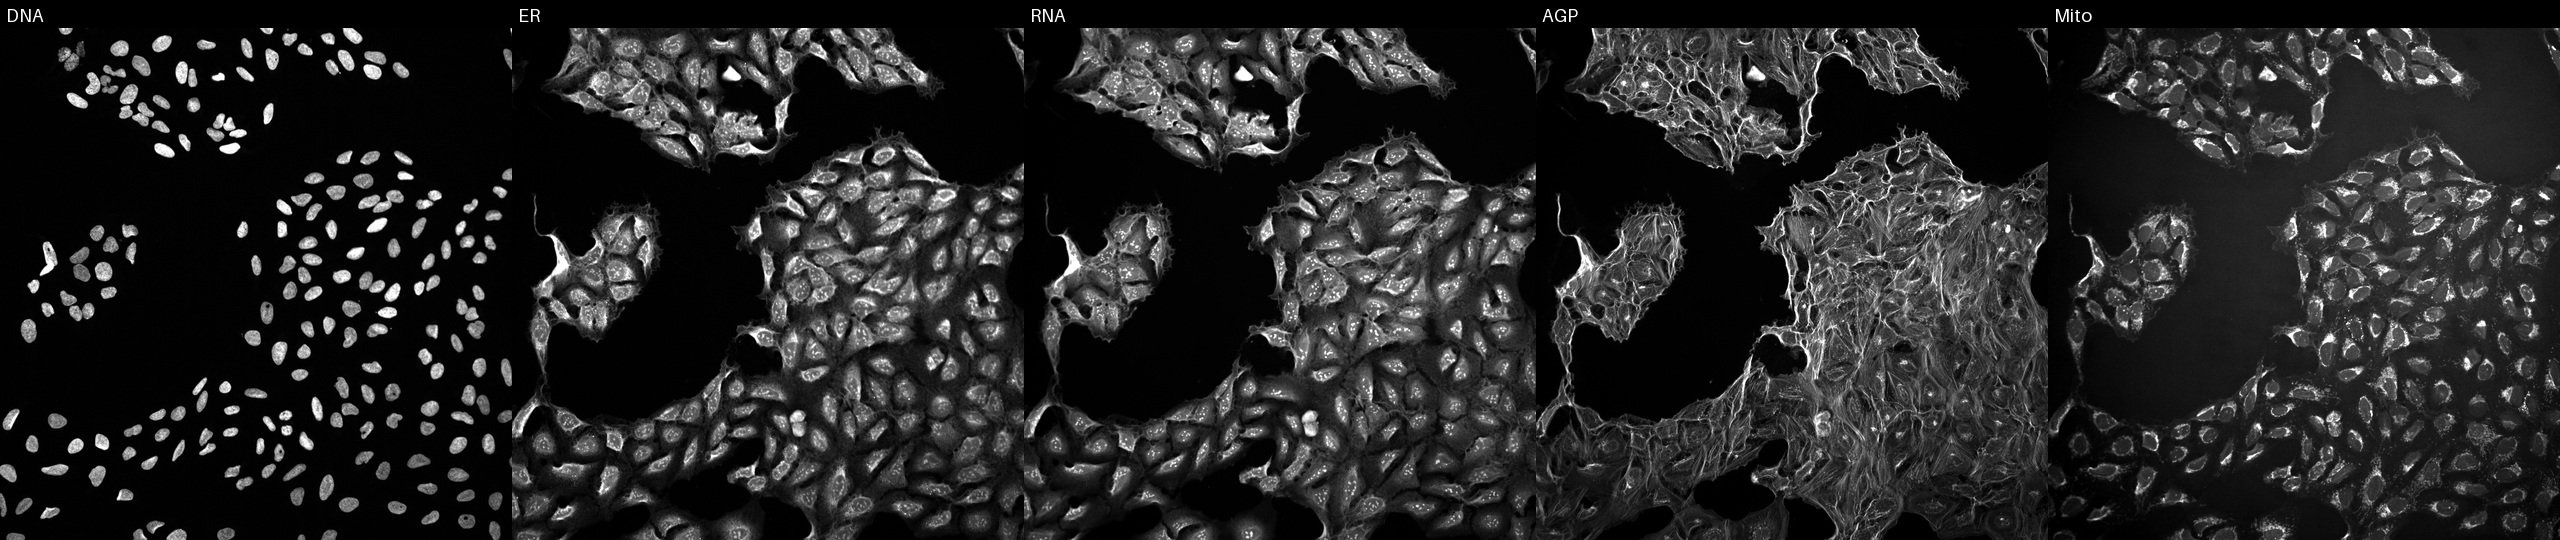
This image strip shows the five Cell Painting channels for a single field of U2OS cells treated with a small-molecule compound (InChIKey NDNKNUMSTIMSHQ-UHFFFAOYSA-N) (JUMP id JCP2022_058288). From left to right: DNA (nuclei); ER (endoplasmic reticulum); RNA (nucleoli and cytoplasmic RNA); AGP (actin cytoskeleton, Golgi, and plasma membrane); Mito (mitochondria).